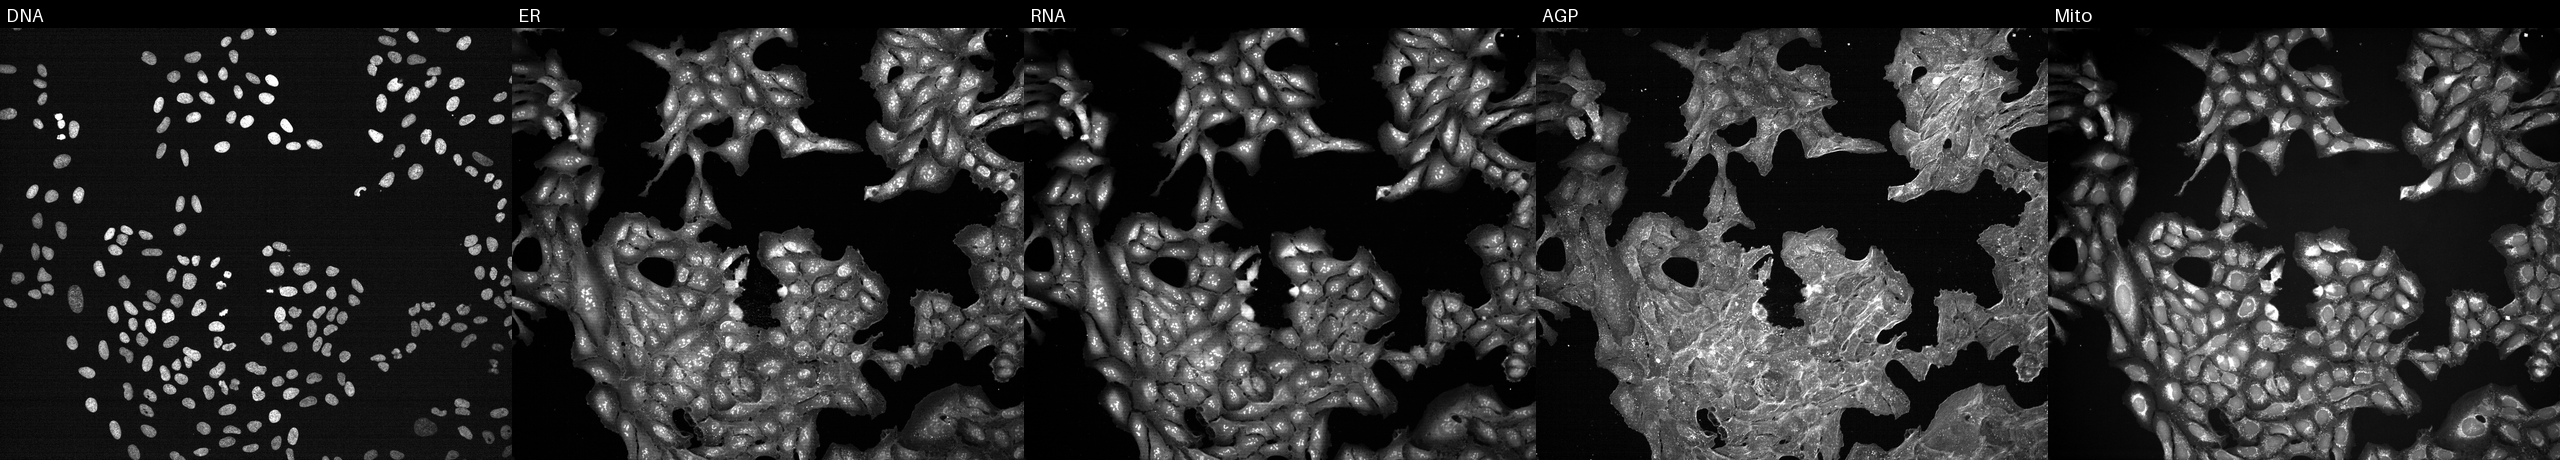
U2OS cells, Cell Painting assay, perturbed with a small-molecule compound (InChIKey UQNAFPHGVPVTAL-UHFFFAOYSA-N). Channels (left→right): Hoechst 33342, concanavalin A, SYTO 14, phalloidin and WGA, MitoTracker. Each panel is percentile-stretched 16-bit fluorescence. Source 7, plate CP2-SC1-25, well N23.